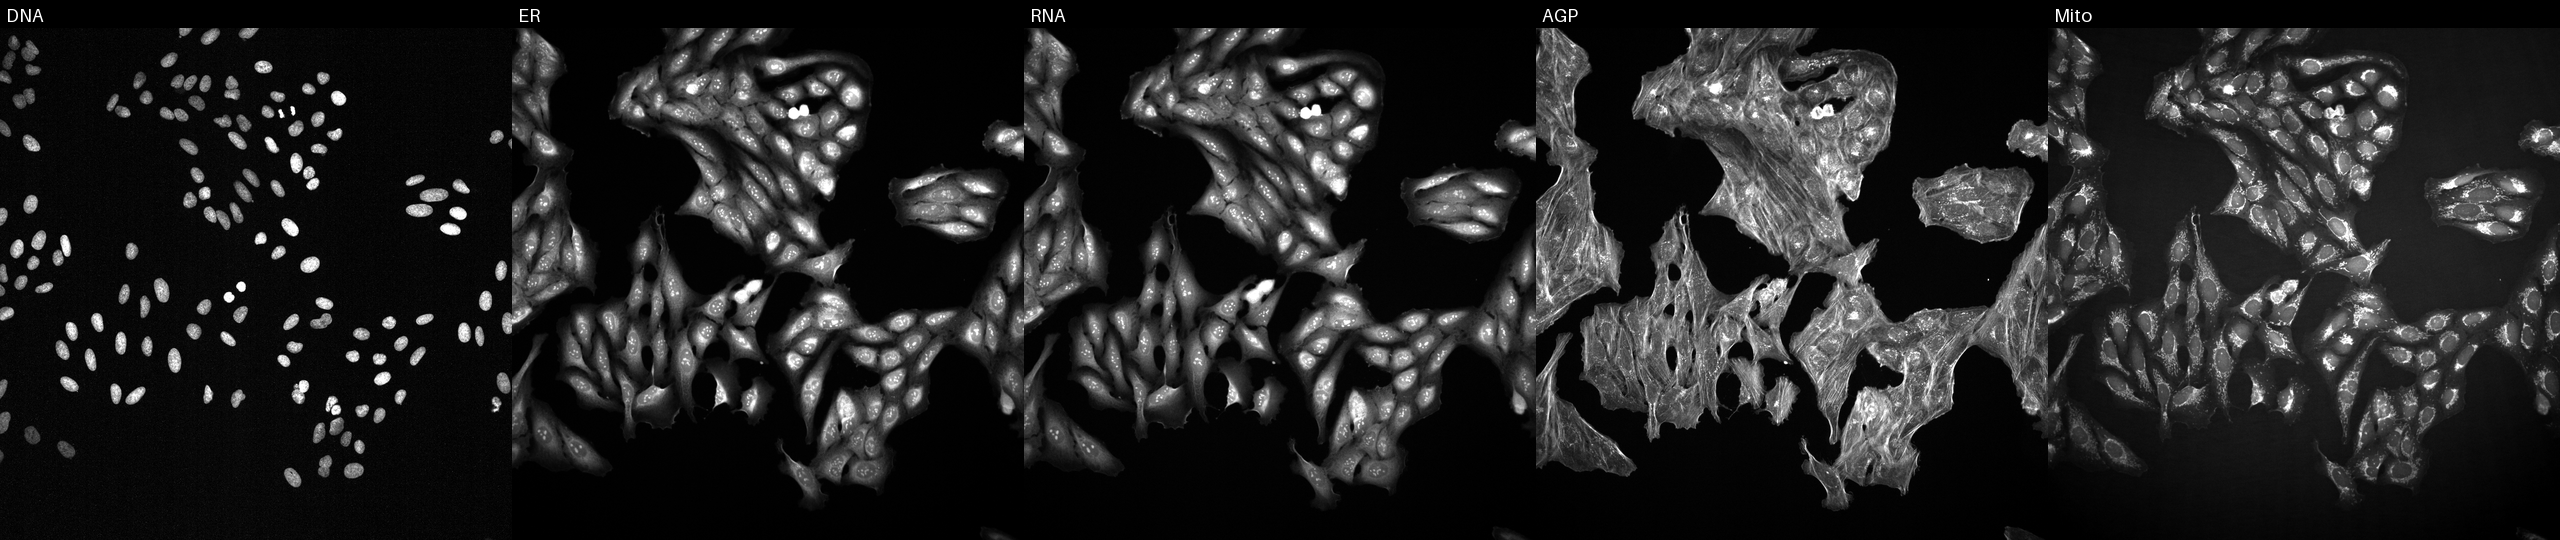
JUMP Cell Painting — TARGET2 plate. U2OS cells perturbed with a small-molecule compound (JUMP id JCP2022_048971). Panels show, left to right, Hoechst 33342, concanavalin A, SYTO 14, phalloidin and WGA, MitoTracker.